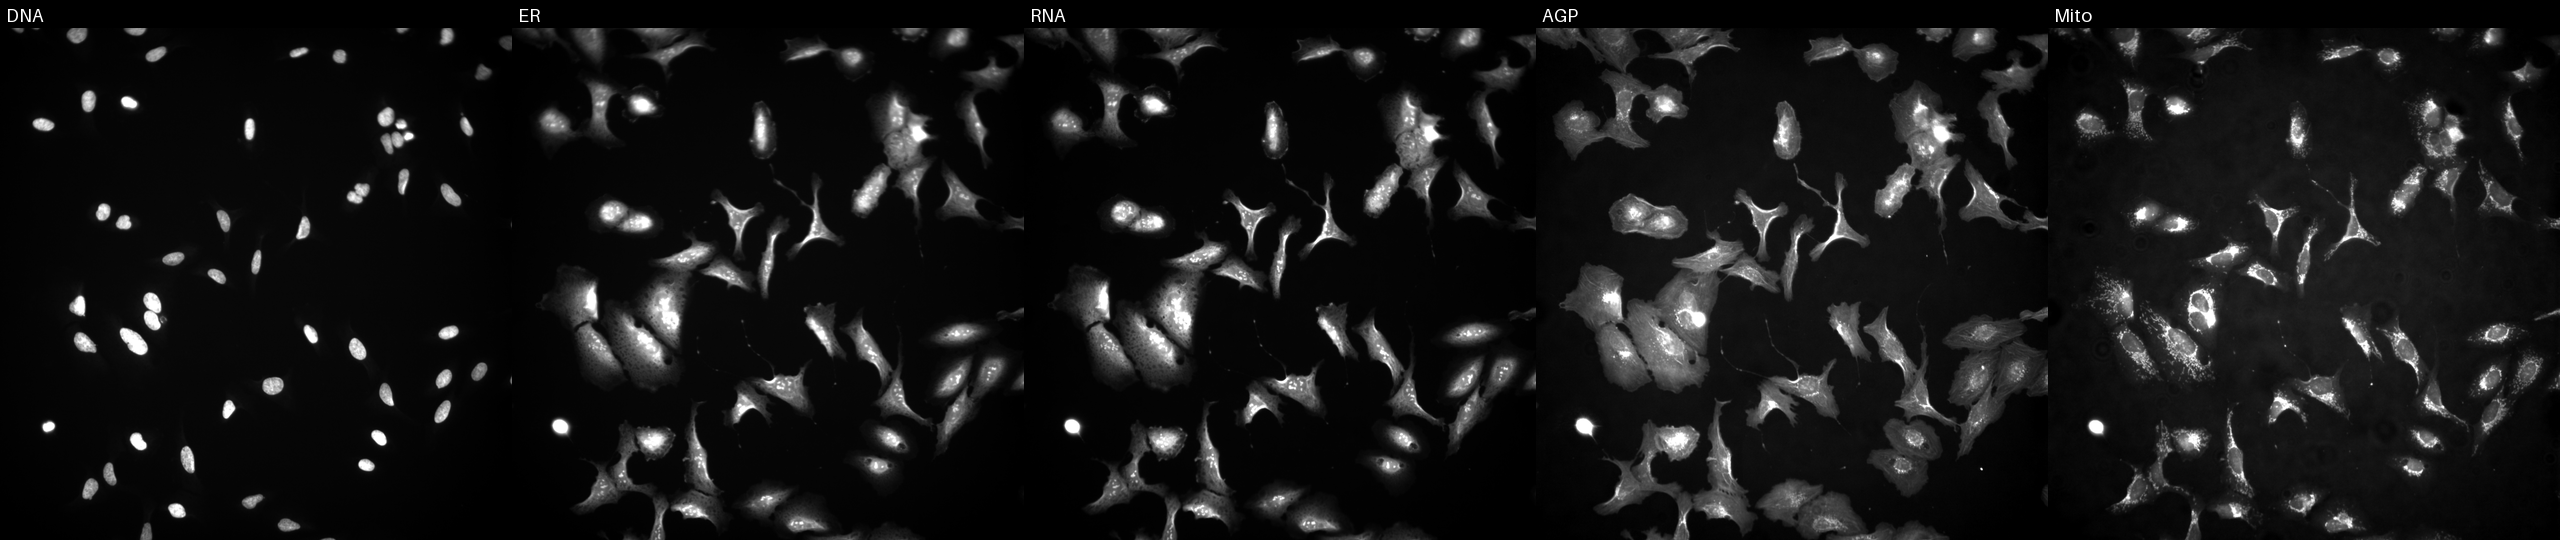
High-content fluorescence microscopy (Cell Painting). Cell line: U2OS. Perturbation: with HMG20B overexpressed (ORF) (JUMP id JCP2022_910714). The five panels, left to right, show DNA, ER, RNA, AGP, and Mito.